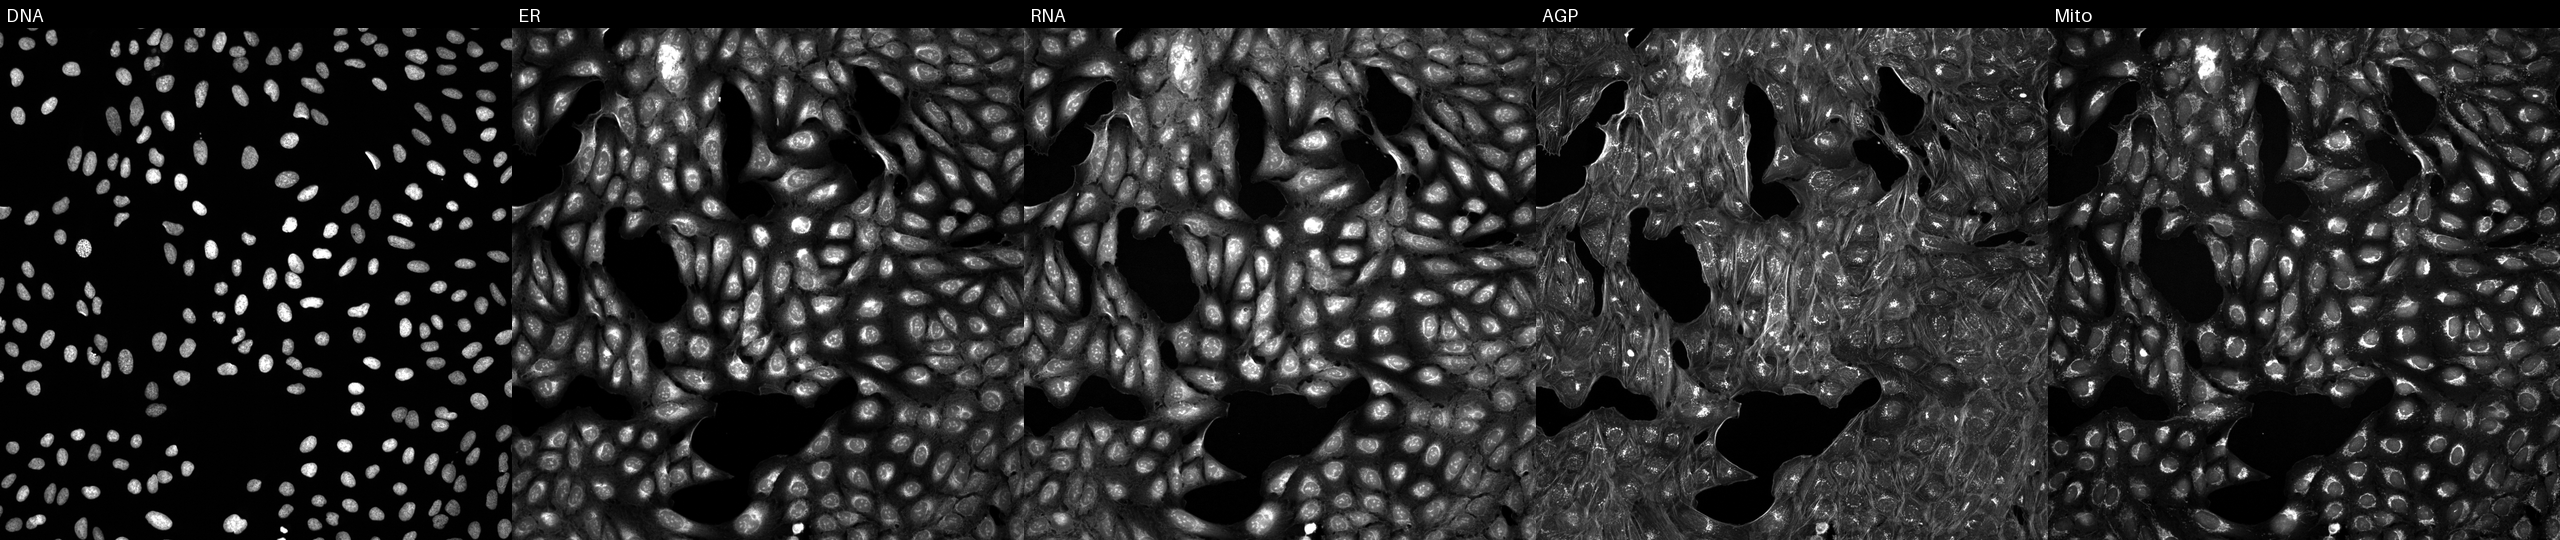
Five-channel Cell Painting image of U2OS cells perturbed with a small-molecule compound (InChIKey FMYGNANMYYHBSU-UHFFFAOYSA-N) [SMILES: Cc1cc(C(=O)Cn2cc(C#N)ccc2=O)c(C)n1Cc1ccccc1] (JUMP id JCP2022_021678). Channels (left→right): DNA (nuclei); ER (endoplasmic reticulum); RNA (nucleoli and cytoplasmic RNA); AGP (actin cytoskeleton, Golgi, and plasma membrane); Mito (mitochondria).